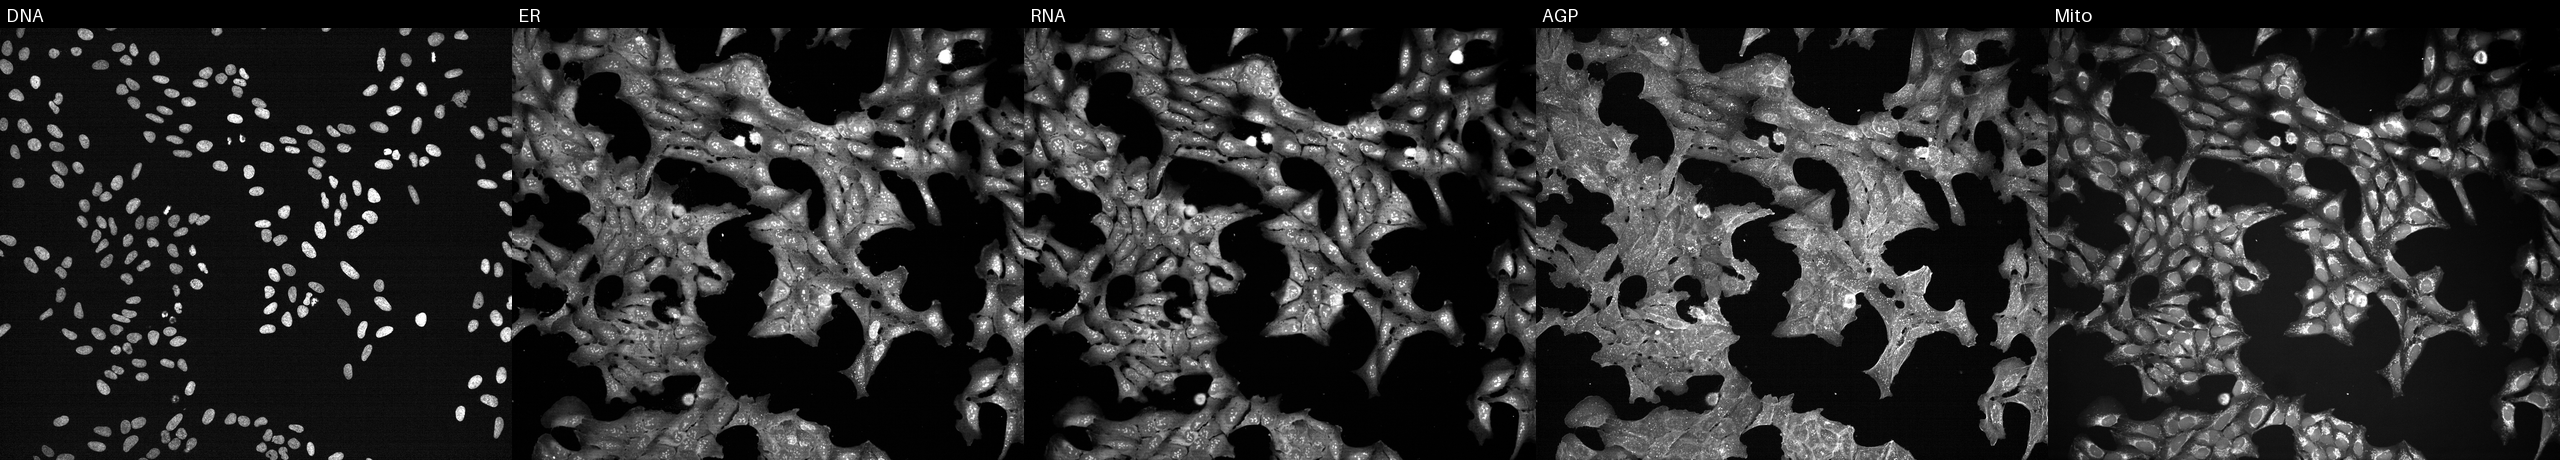
Panels show, left to right, DNA, ER, RNA, AGP, and Mito. U2OS osteosarcoma cells exposed to the positive-control compound dexamethasone (JUMP id JCP2022_025848). Cell Painting assay, JUMP-CP dataset.